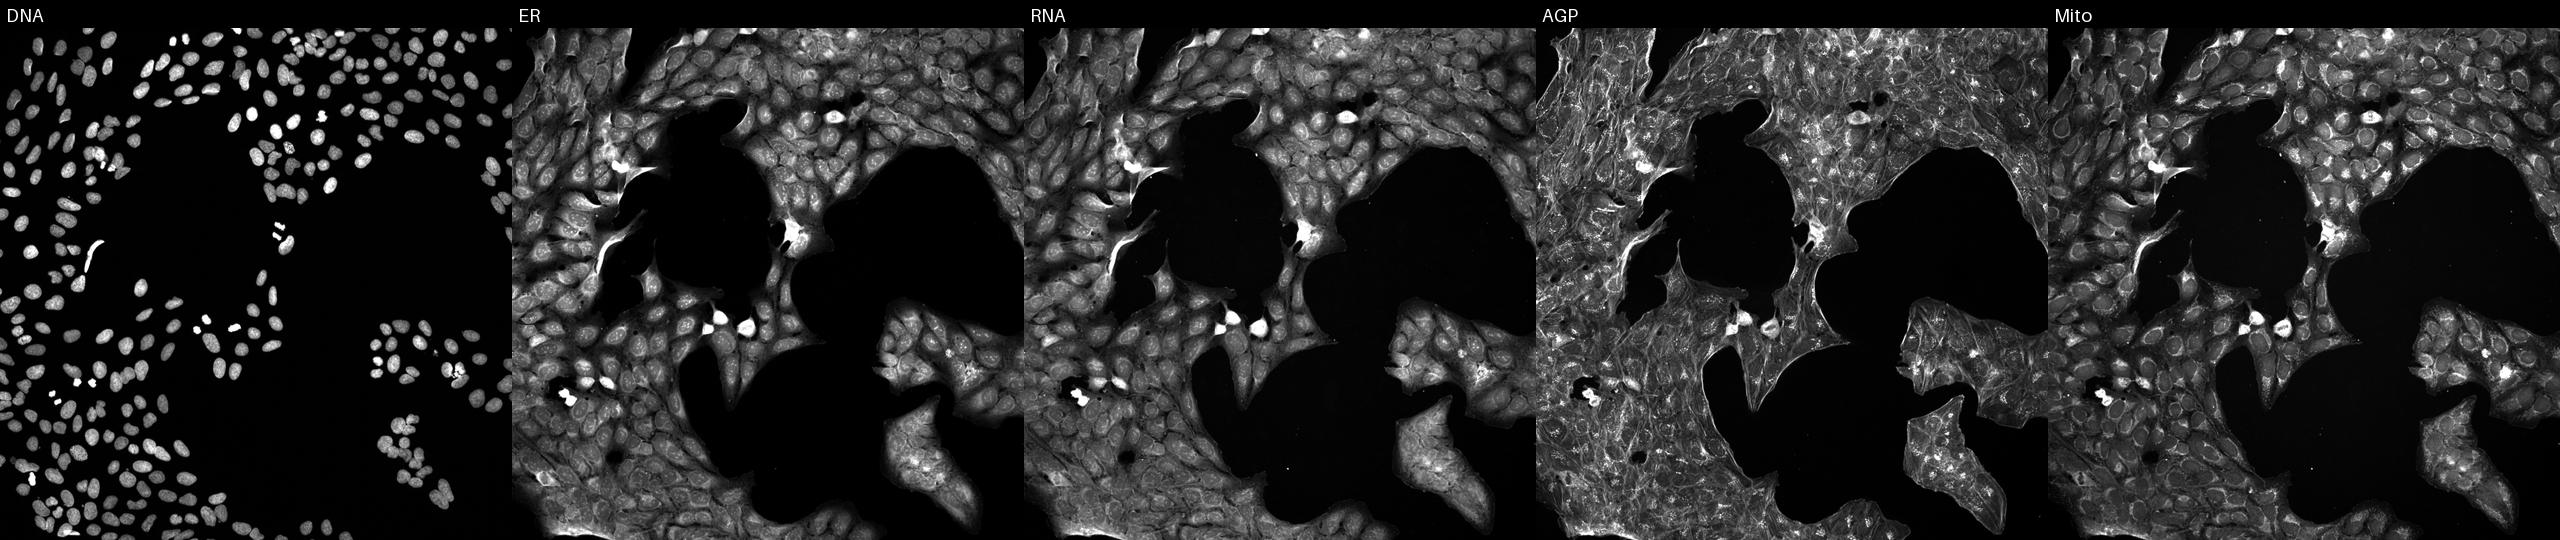
JUMP Cell Painting — COMPOUND plate. U2OS cells exposed to the positive-control compound LY2109761 (JUMP id JCP2022_035095). Panels show, left to right, Hoechst 33342, concanavalin A, SYTO 14, phalloidin and WGA, MitoTracker. Source 5, plate APTJUM106, well E01.